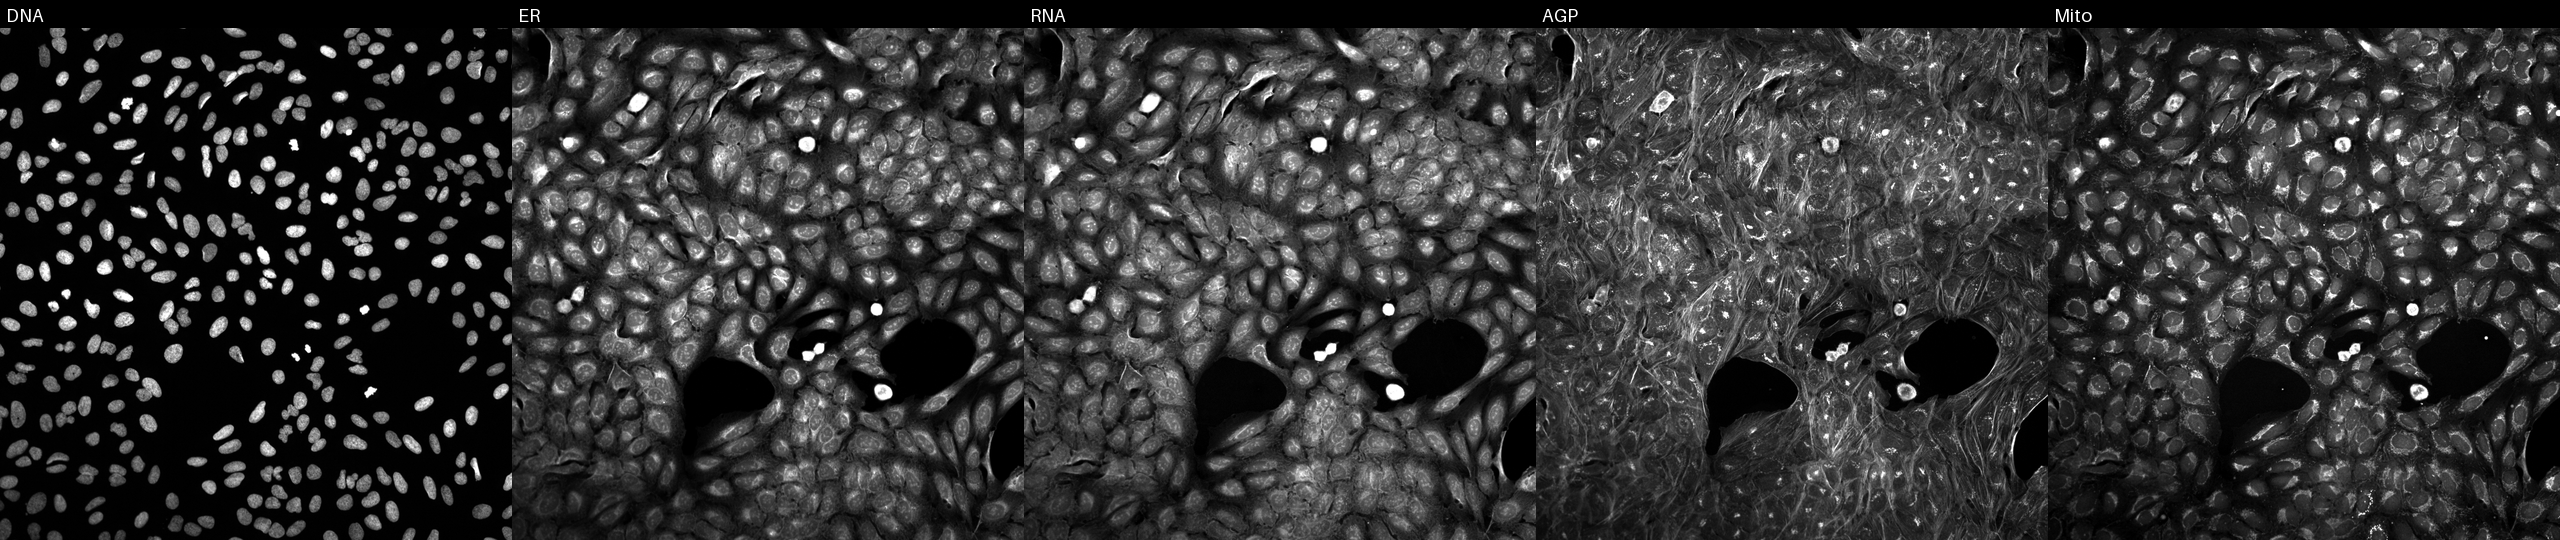
This image strip shows the five Cell Painting channels for a single field of U2OS cells exposed to a small-molecule compound (InChIKey ZIUDADZJCKGWKR-UHFFFAOYSA-N) [SMILES: Cc1cc(-c2ccc3c(c2)CCC3N2CC3(CCN(C(=O)Cc4cn5cc(C)sc5n4)CC3)C2)ncn1] (JUMP id JCP2022_113600). Panels show, left to right, DNA, ER, RNA, AGP, and Mito.